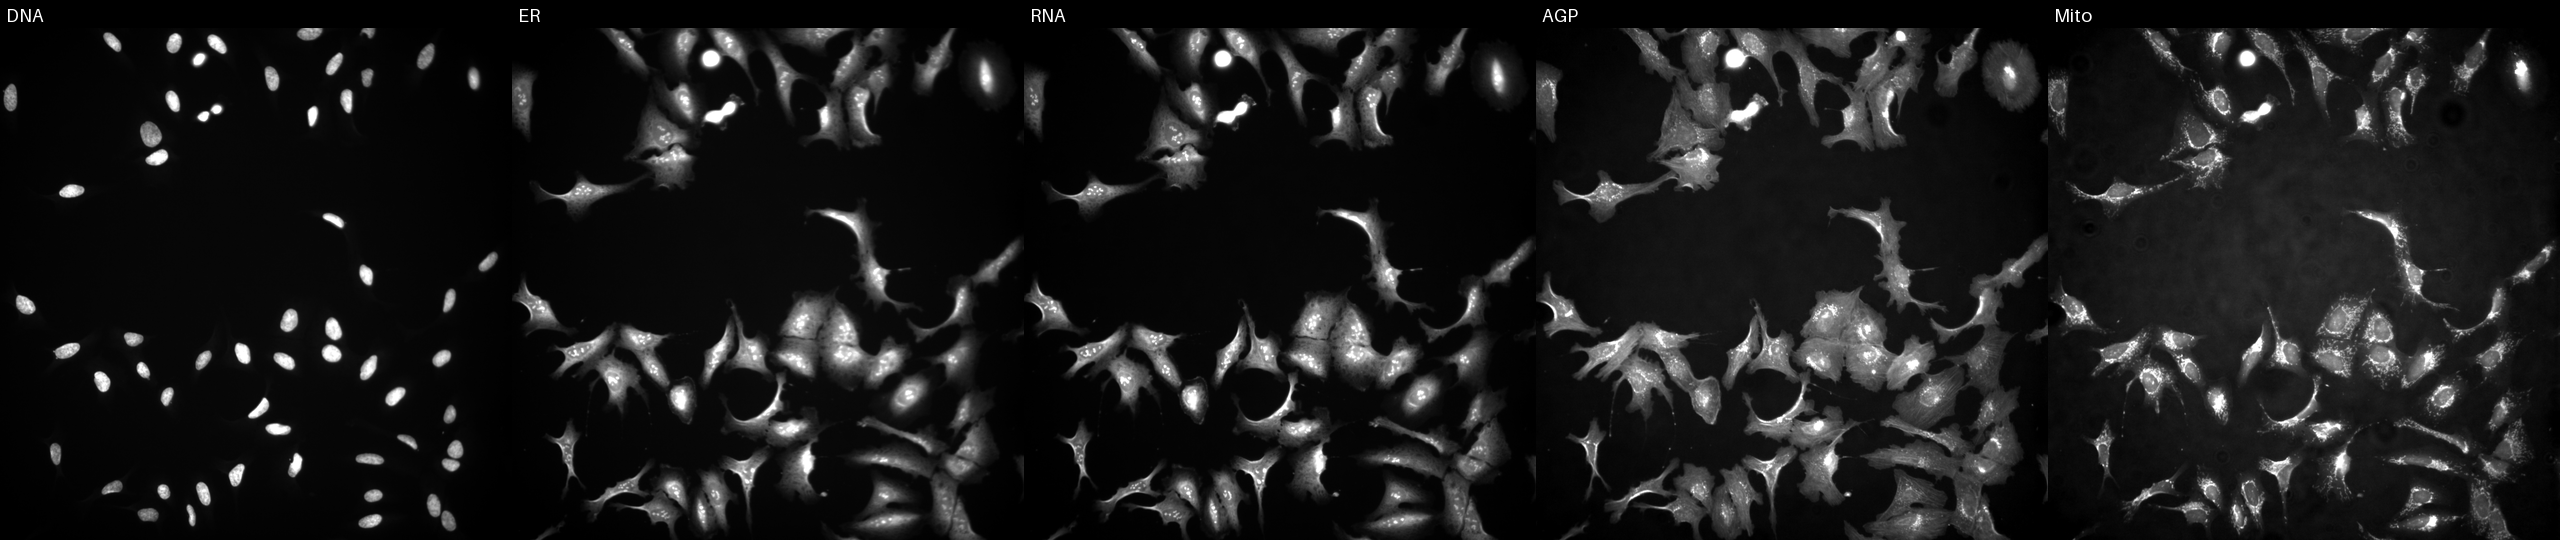
Channels (left→right): Hoechst 33342, concanavalin A, SYTO 14, phalloidin and WGA, MitoTracker. U2OS osteosarcoma cells with ERH overexpressed (ORF) (JUMP id JCP2022_900482). Cell Painting assay, JUMP-CP dataset. Source 4, plate BR00117035, well H21.